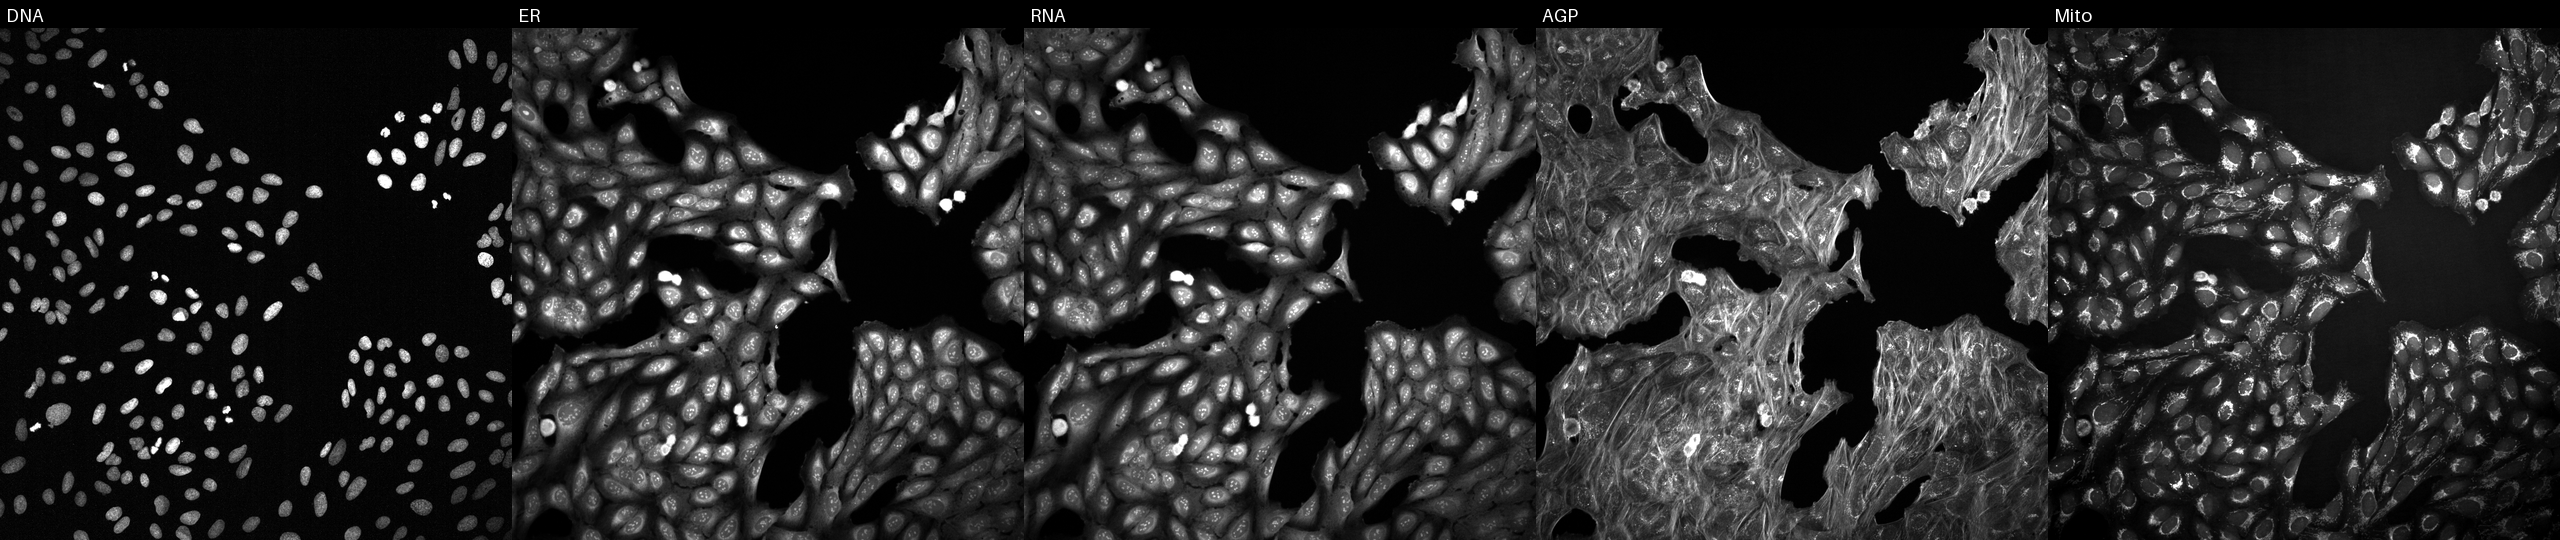
High-content fluorescence microscopy (Cell Painting). Cell line: U2OS. Perturbation: exposed to a small-molecule compound (InChIKey JBIMVDZLSHOPLA-UHFFFAOYSA-N). The five panels, left to right, show DNA (nuclei); ER (endoplasmic reticulum); RNA (nucleoli and cytoplasmic RNA); AGP (actin cytoskeleton, Golgi, and plasma membrane); Mito (mitochondria). Source 2, plate 1053600674, well I22.